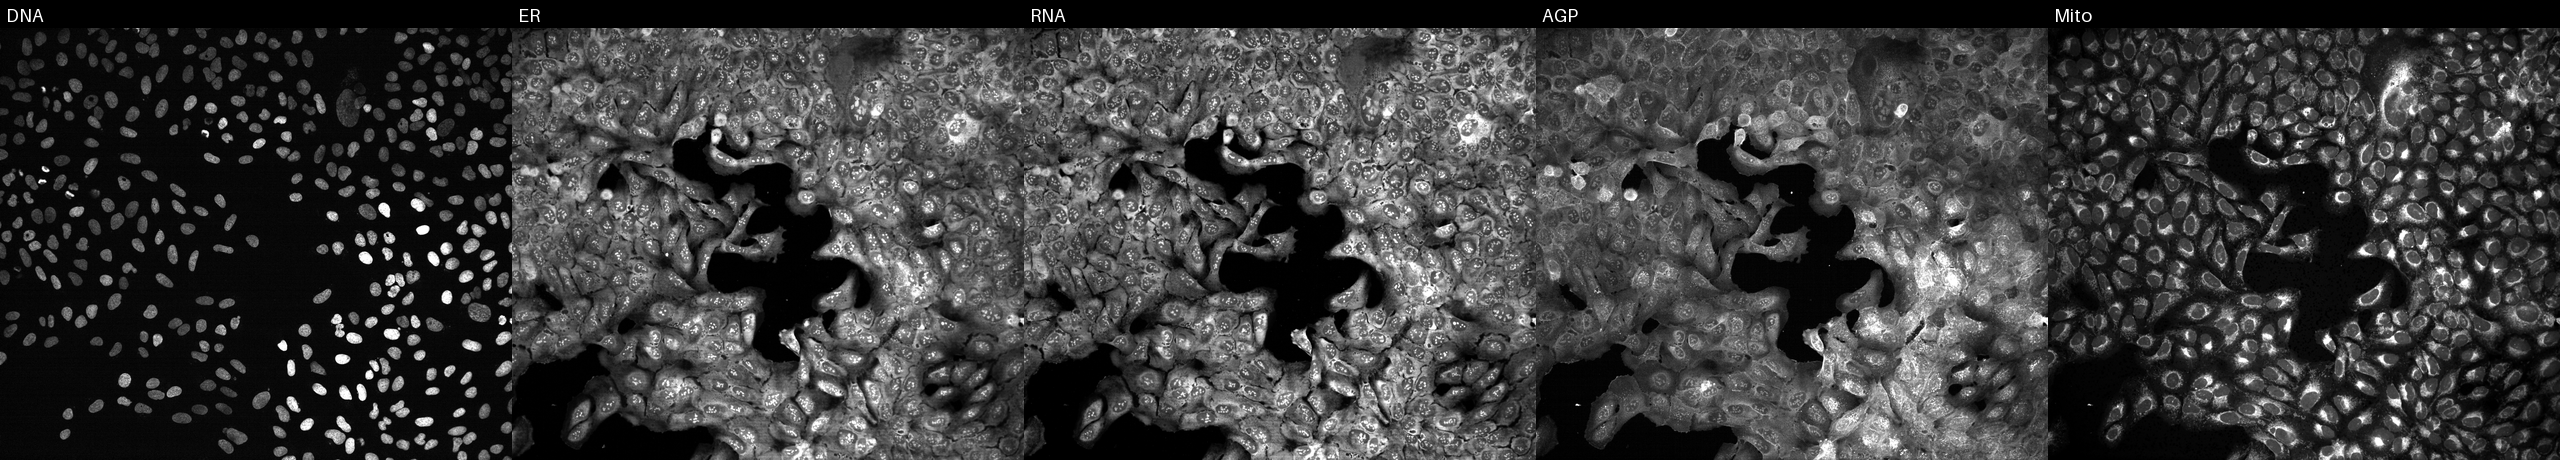
Five-channel Cell Painting image of U2OS cells following CRISPR knockout of PLA2G7. From left to right: DNA, ER, RNA, AGP, and Mito.